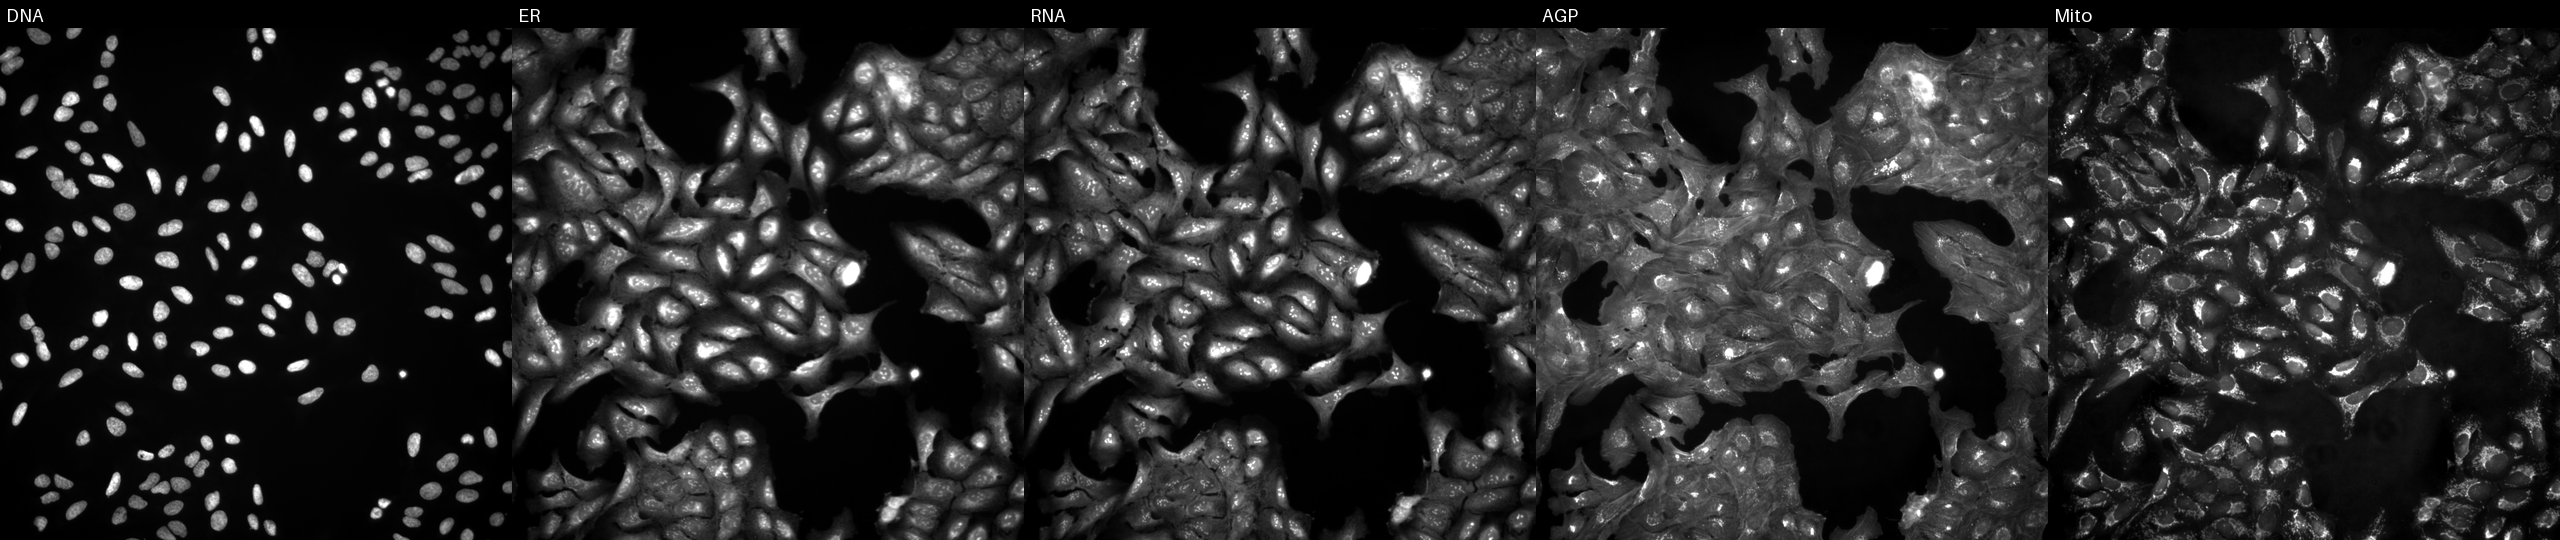
This image strip shows the five Cell Painting channels for a single field of U2OS cells in an empty control well (no perturbation) (JUMP id JCP2022_999999). The five panels, left to right, show DNA (nuclei); ER (endoplasmic reticulum); RNA (nucleoli and cytoplasmic RNA); AGP (actin cytoskeleton, Golgi, and plasma membrane); Mito (mitochondria).